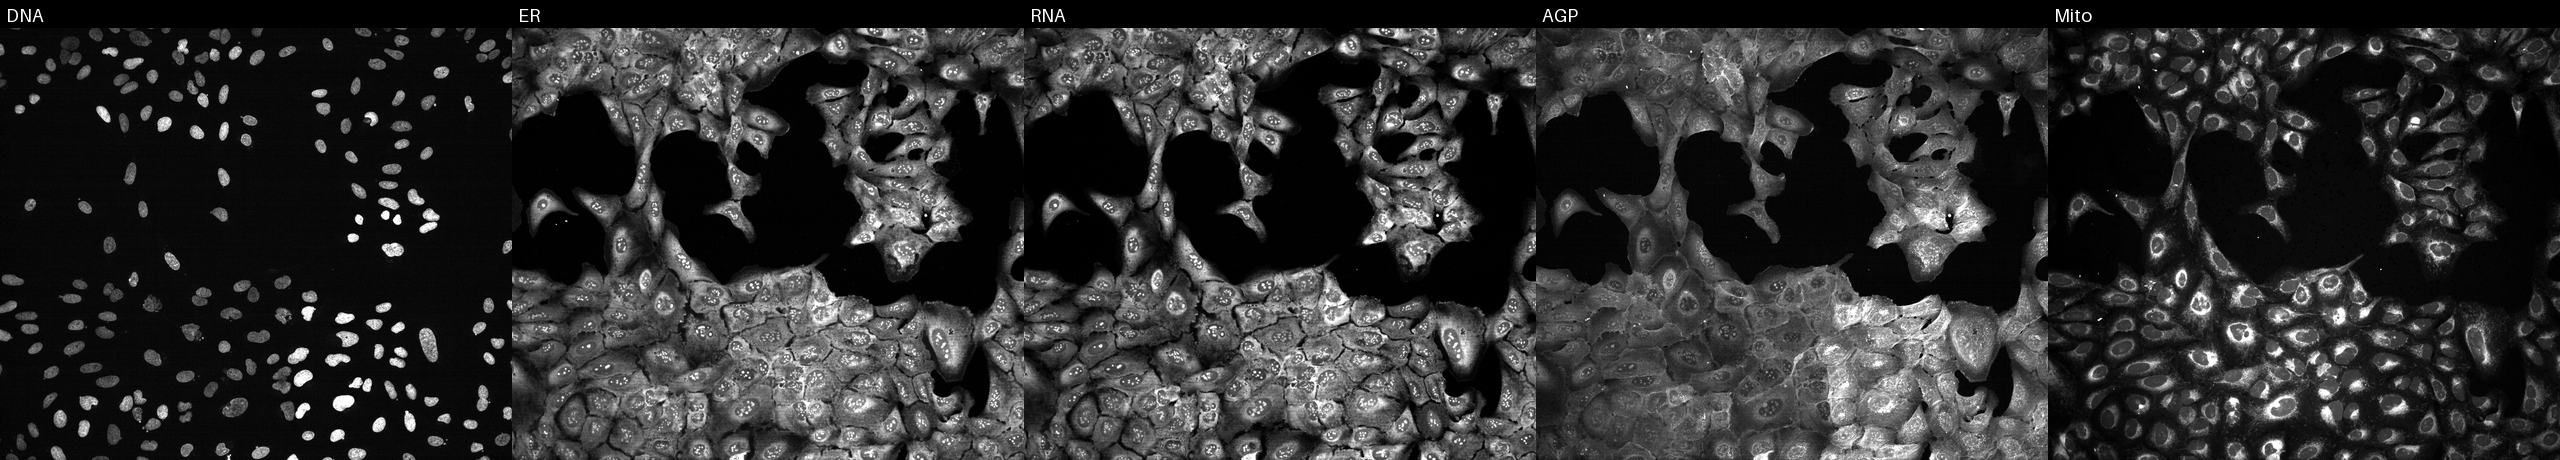
JUMP Cell Painting — CRISPR plate. U2OS cells with MOGS knocked out by CRISPR (JUMP id JCP2022_804241). From left to right: DNA, ER, RNA, AGP, and Mito.